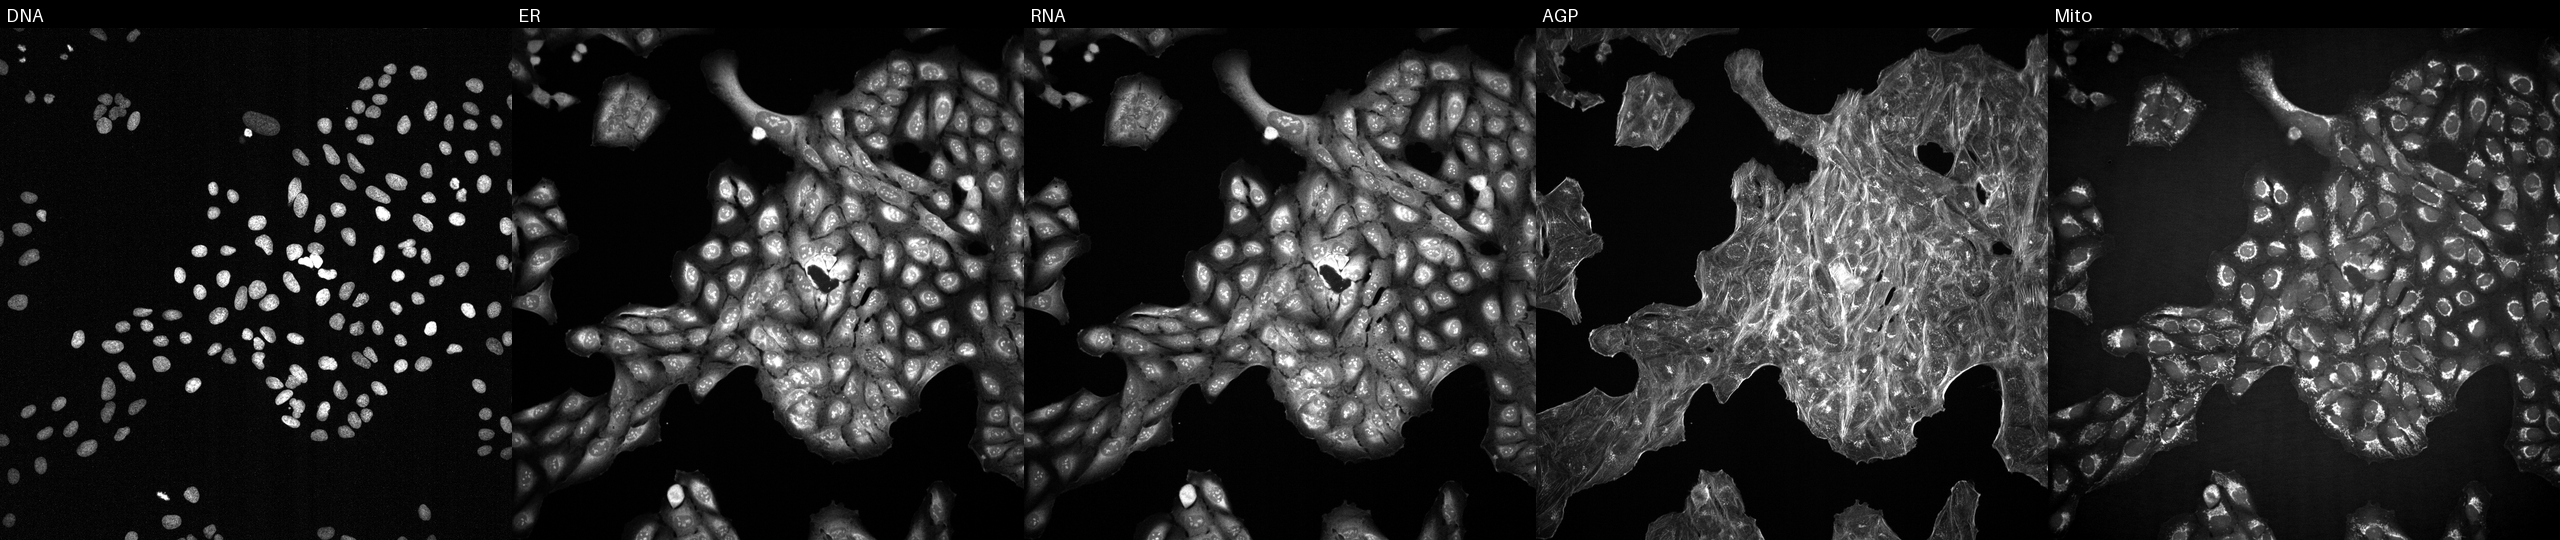
U2OS cells, Cell Painting assay, exposed to DMSO alone as a negative control (JUMP id JCP2022_033924). Channels (left→right): DNA, ER, RNA, AGP, and Mito. Each panel is percentile-stretched 16-bit fluorescence. Source 2, plate 1053599503, well C17.